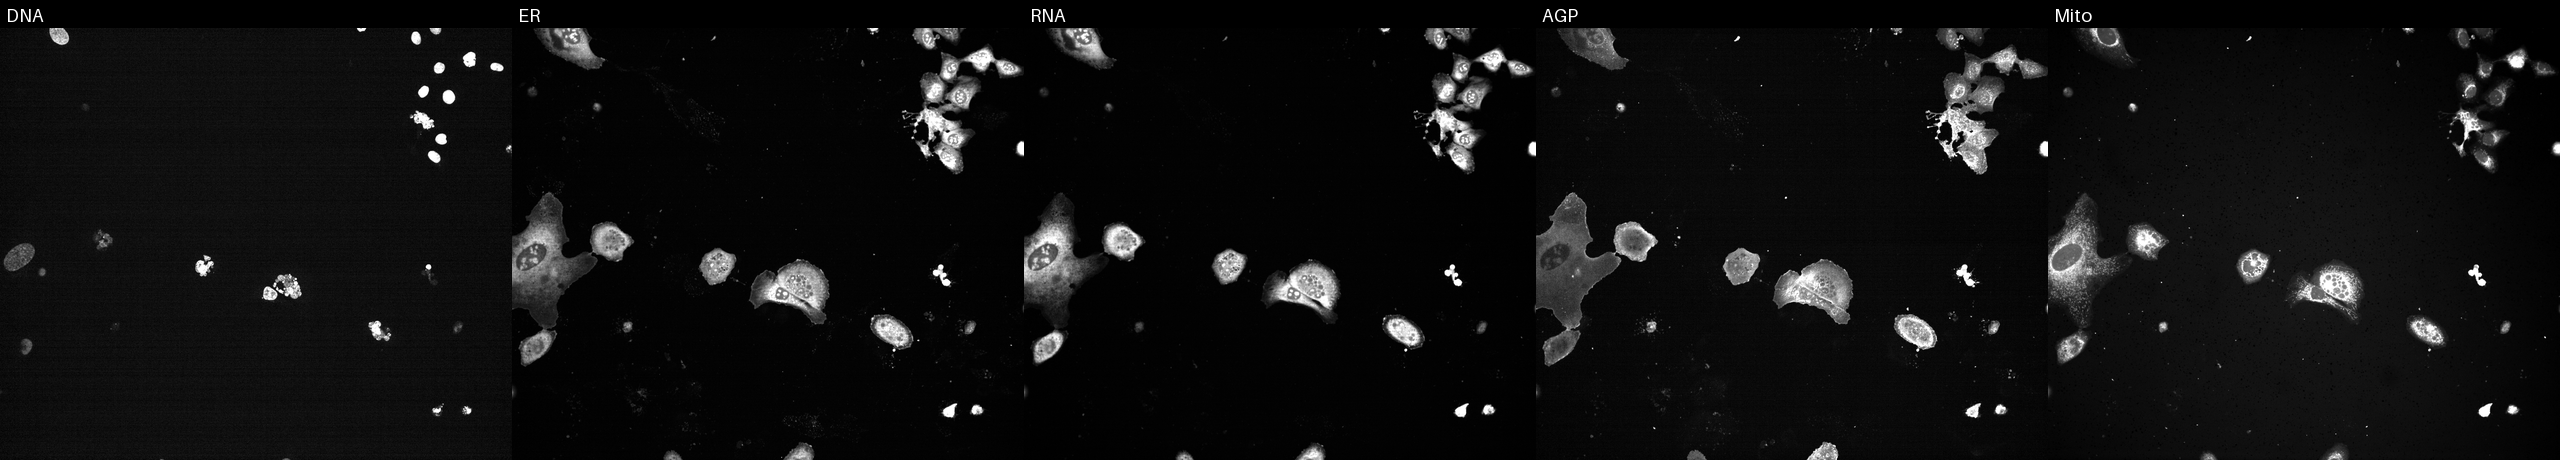
High-content fluorescence microscopy (Cell Painting). Cell line: U2OS. Perturbation: with PLK1 knocked out by CRISPR (positive control). The five panels, left to right, show DNA (nuclei); ER (endoplasmic reticulum); RNA (nucleoli and cytoplasmic RNA); AGP (actin cytoskeleton, Golgi, and plasma membrane); Mito (mitochondria).